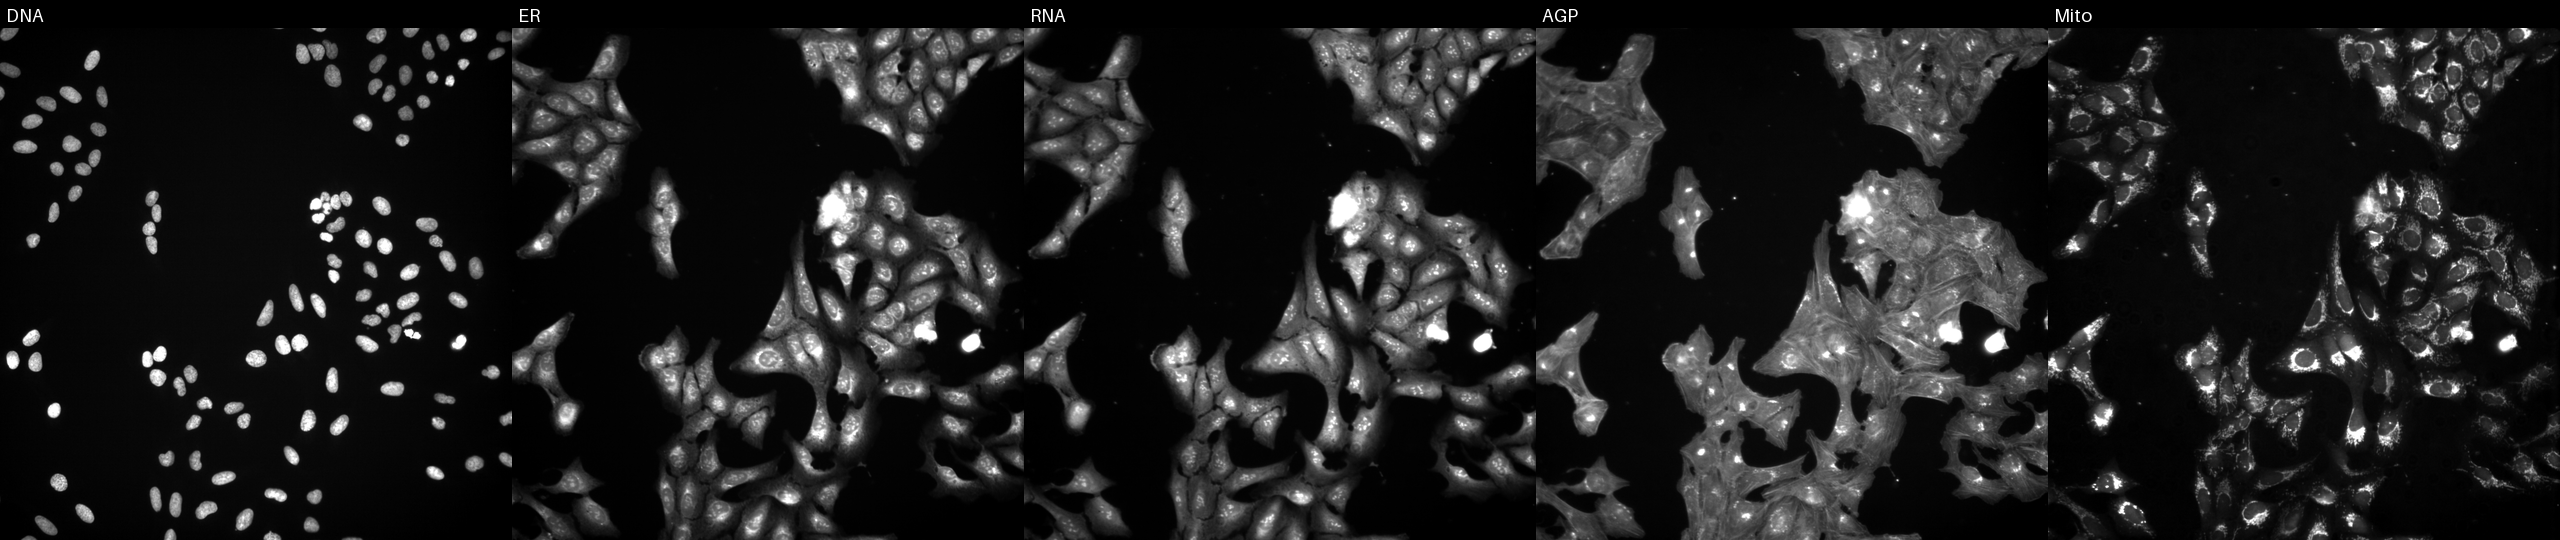
High-content fluorescence microscopy (Cell Painting). Cell line: U2OS. Perturbation: treated with DMSO vehicle only (negative control) (JUMP id JCP2022_033924). The five panels, left to right, show DNA (nuclei); ER (endoplasmic reticulum); RNA (nucleoli and cytoplasmic RNA); AGP (actin cytoskeleton, Golgi, and plasma membrane); Mito (mitochondria).